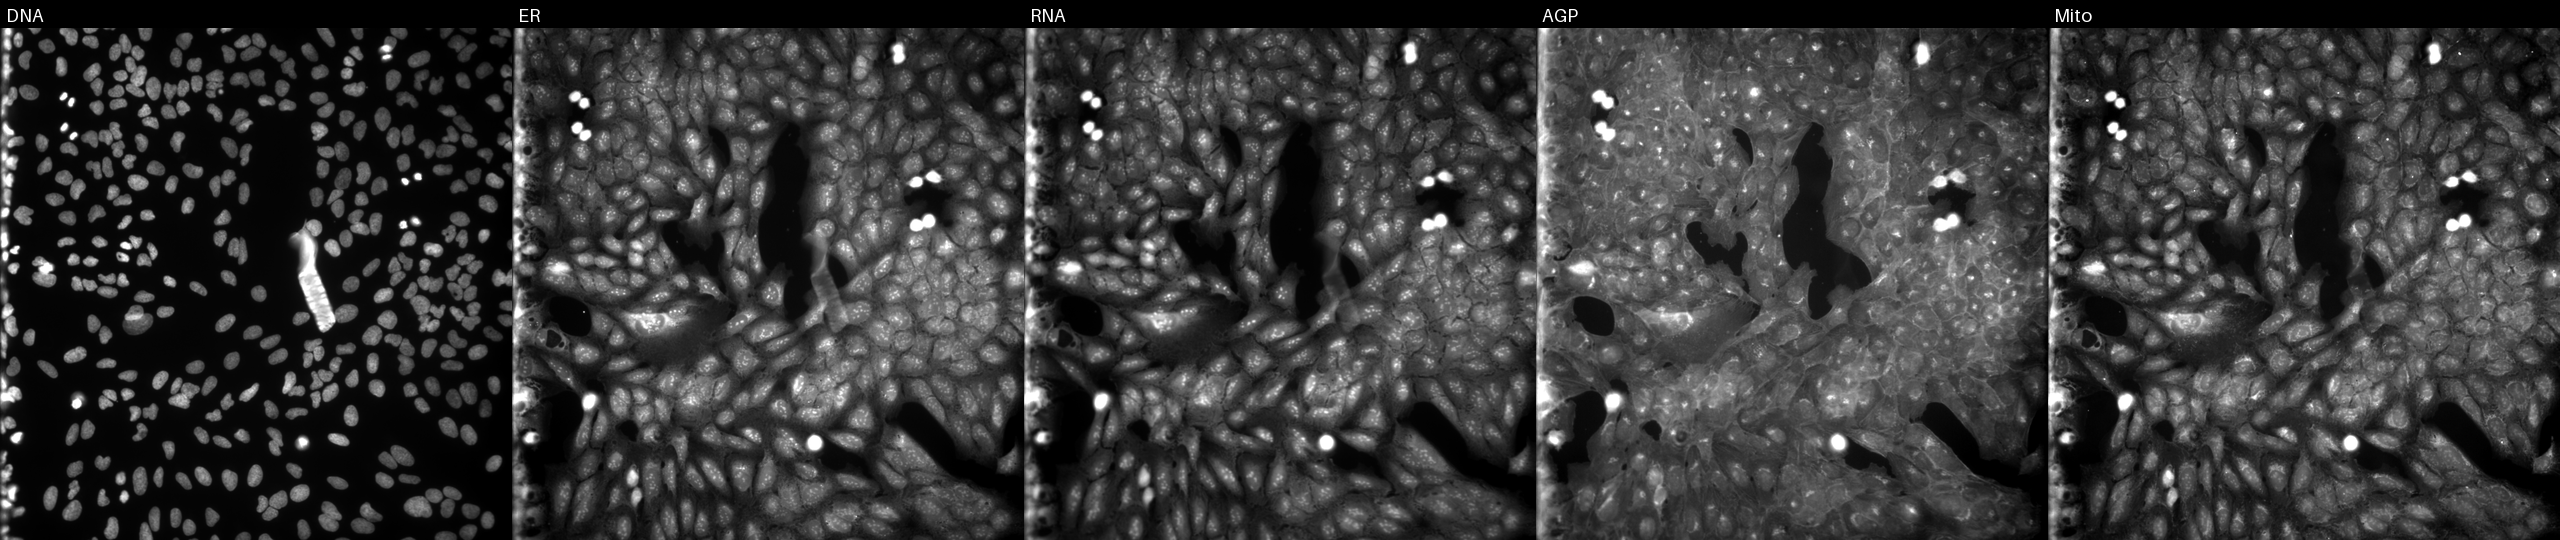
Five-channel Cell Painting image of U2OS cells treated with a small-molecule compound (InChIKey VDNJSLLKVQPKKG-UHFFFAOYSA-N) (JUMP id JCP2022_093258). Panels show, left to right, DNA, ER, RNA, AGP, and Mito.